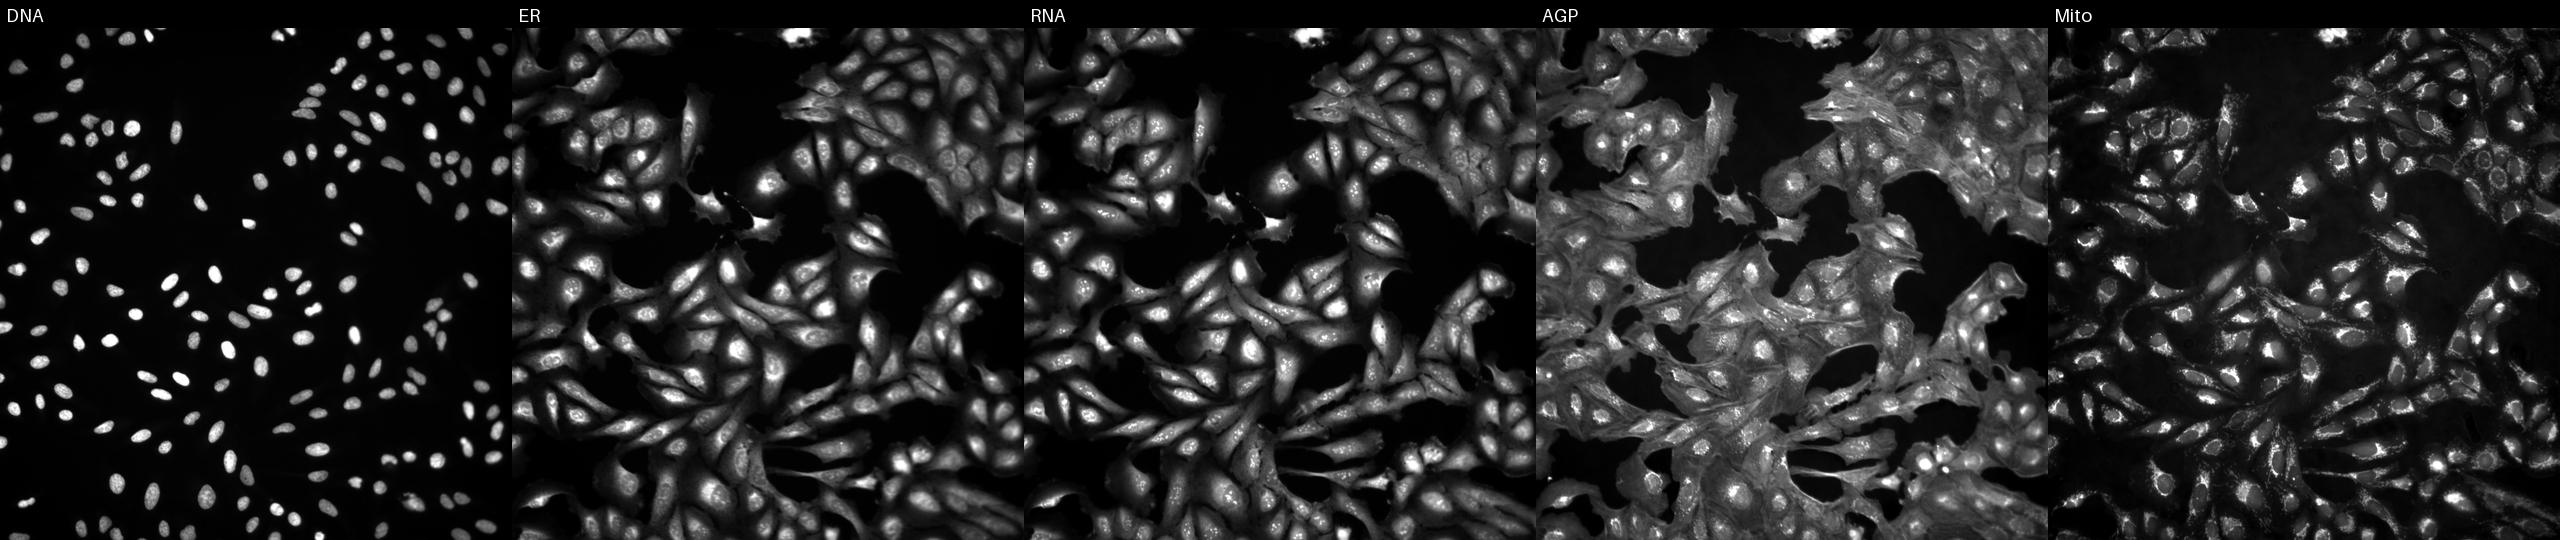
High-content fluorescence microscopy (Cell Painting). Cell line: U2OS. Perturbation: in an empty control well (no perturbation). The five panels, left to right, show DNA (nuclei); ER (endoplasmic reticulum); RNA (nucleoli and cytoplasmic RNA); AGP (actin cytoskeleton, Golgi, and plasma membrane); Mito (mitochondria). Source 4, plate BR00124793, well O22.